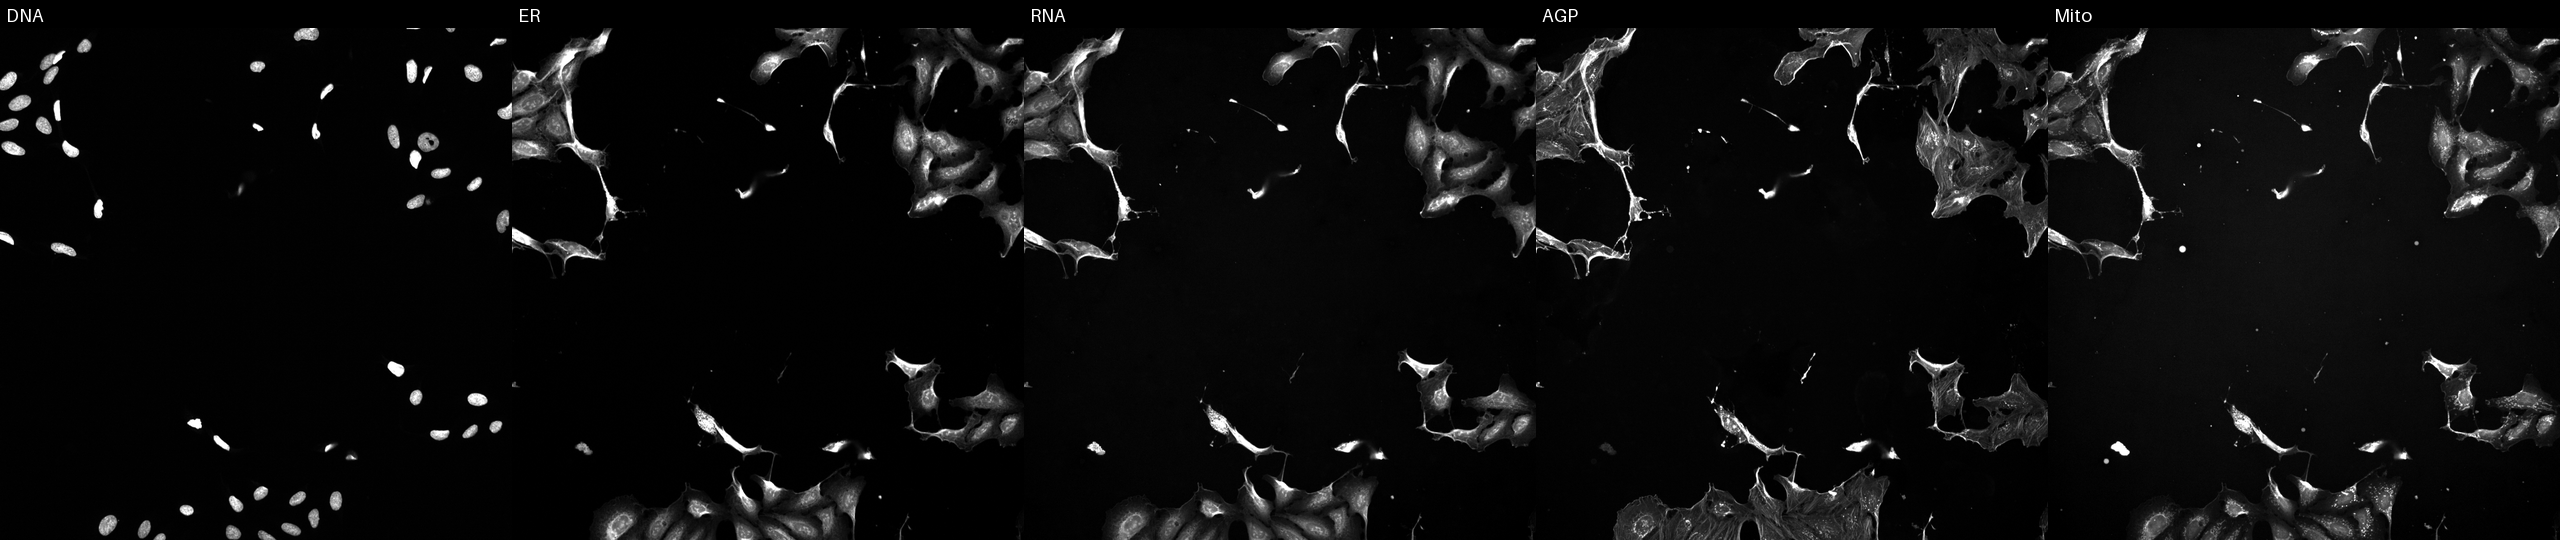
U2OS cells, Cell Painting assay, exposed to a small-molecule compound (InChIKey AJVXVYTVAAWZAP-UHFFFAOYSA-N). Panels show, left to right, Hoechst 33342, concanavalin A, SYTO 14, phalloidin and WGA, MitoTracker. Each panel is percentile-stretched 16-bit fluorescence.